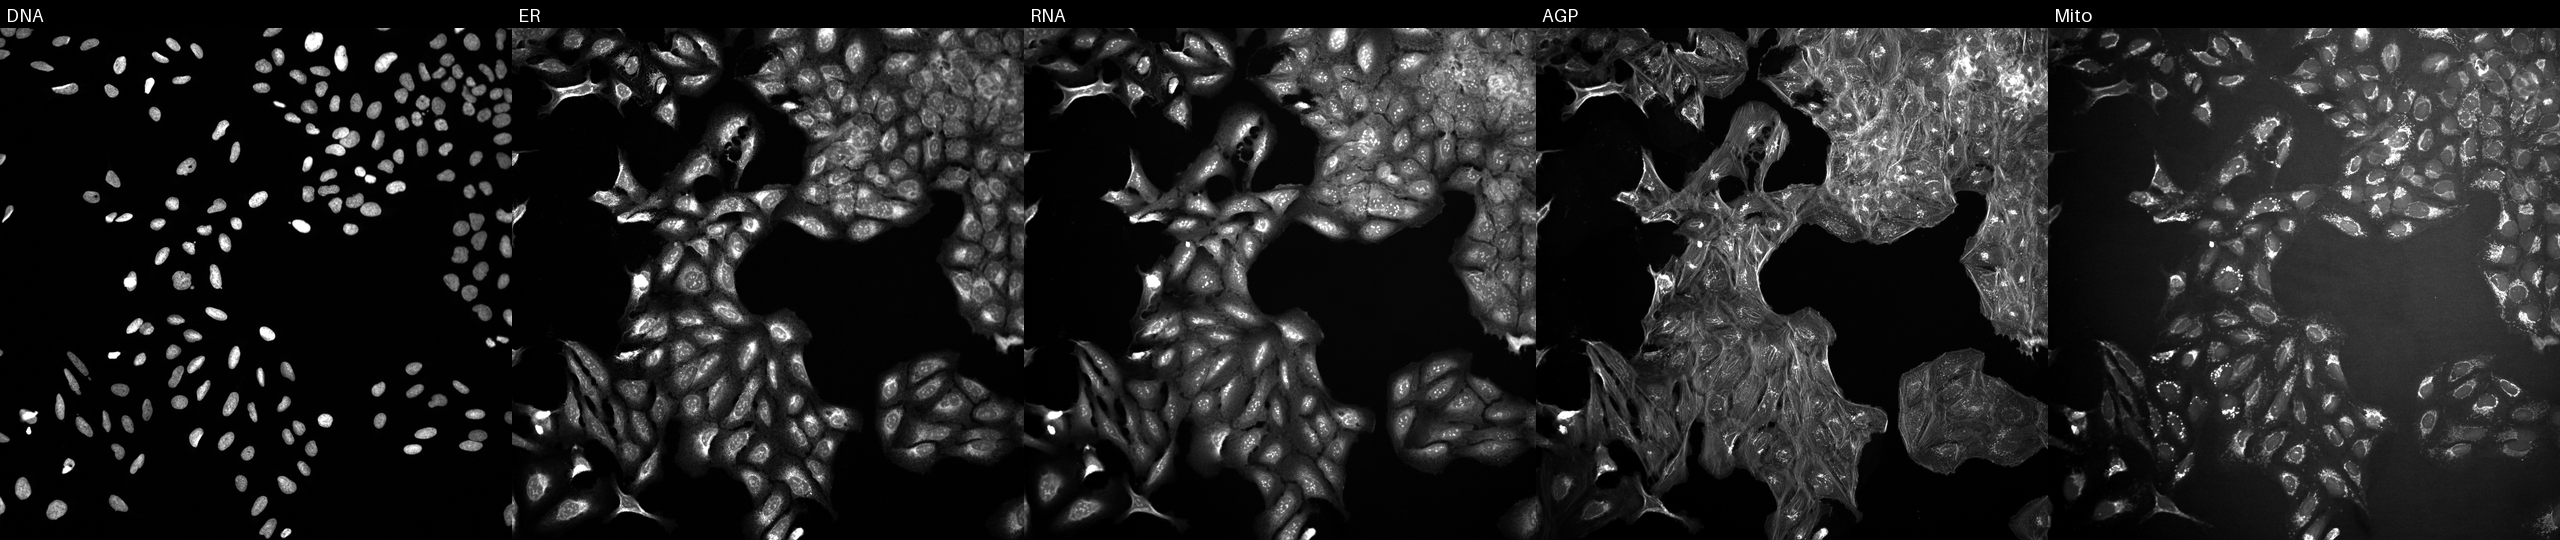
JUMP Cell Painting — COMPOUND plate. U2OS cells untreated (empty-well control) (JUMP id JCP2022_999999). The five panels, left to right, show Hoechst 33342, concanavalin A, SYTO 14, phalloidin and WGA, MitoTracker. Source 10, plate Dest210531-152324, well H18.